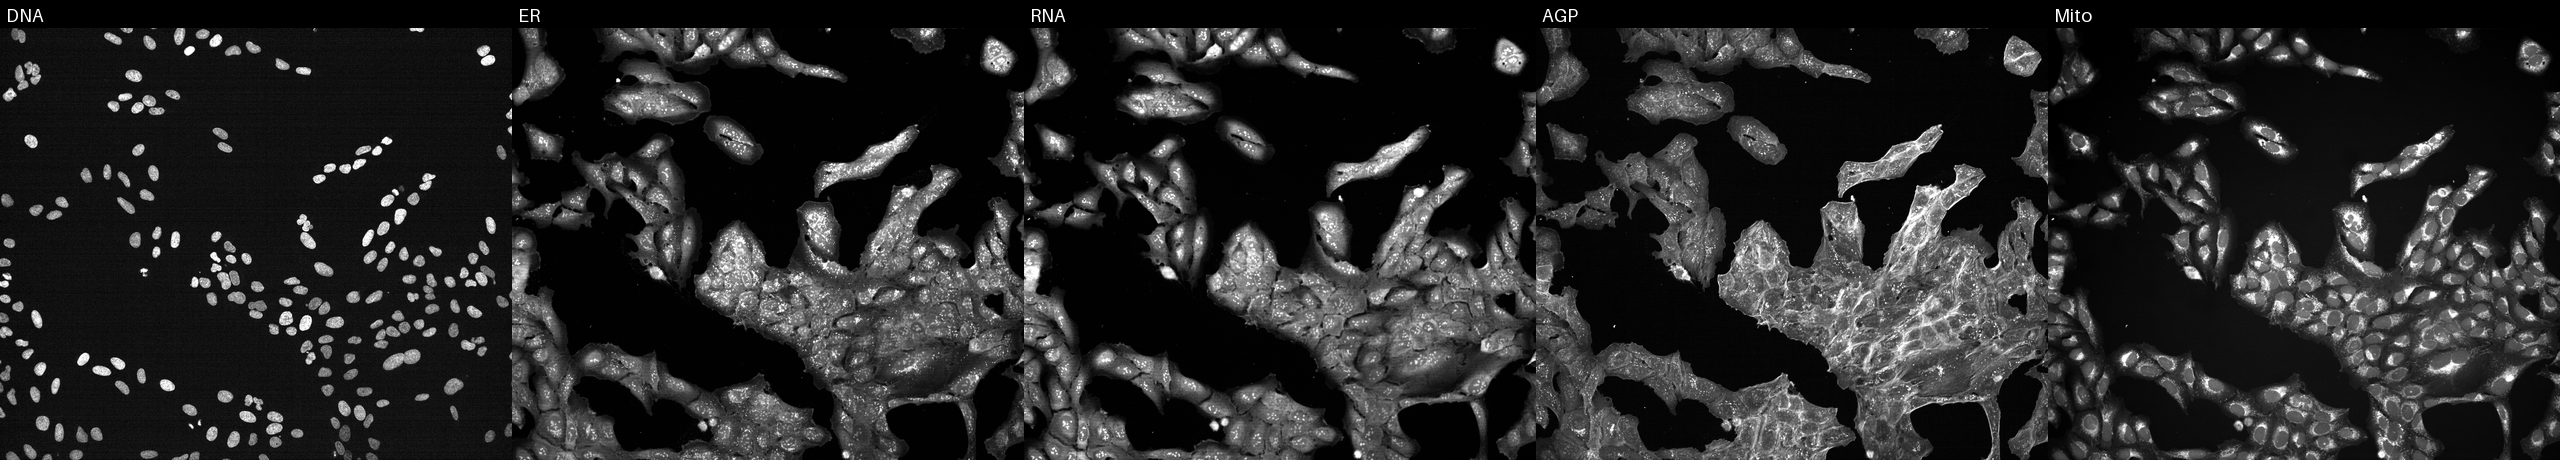
JUMP Cell Painting — TARGET2 plate. U2OS cells treated with a small-molecule compound (InChIKey QWJOPXDAQCDRRM-UHFFFAOYSA-N) (JUMP id JCP2022_076300). Channels (left→right): DNA (nuclei); ER (endoplasmic reticulum); RNA (nucleoli and cytoplasmic RNA); AGP (actin cytoskeleton, Golgi, and plasma membrane); Mito (mitochondria). Source 7, plate CP3-SC1-25, well M16.